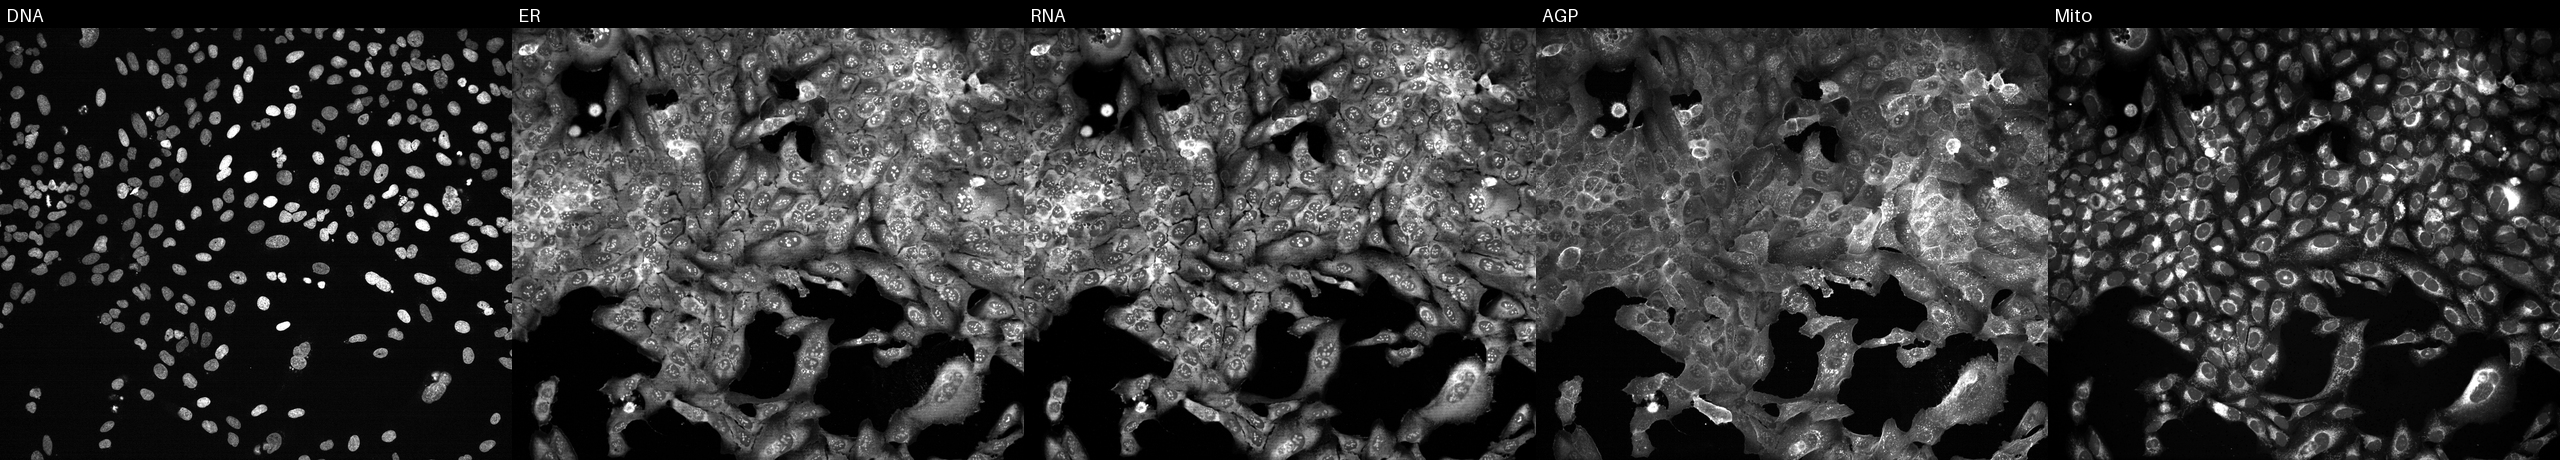
JUMP Cell Painting — CRISPR plate. U2OS cells CRISPR-edited to disrupt KLK6 (JUMP id JCP2022_803729). Panels show, left to right, DNA (nuclei); ER (endoplasmic reticulum); RNA (nucleoli and cytoplasmic RNA); AGP (actin cytoskeleton, Golgi, and plasma membrane); Mito (mitochondria).